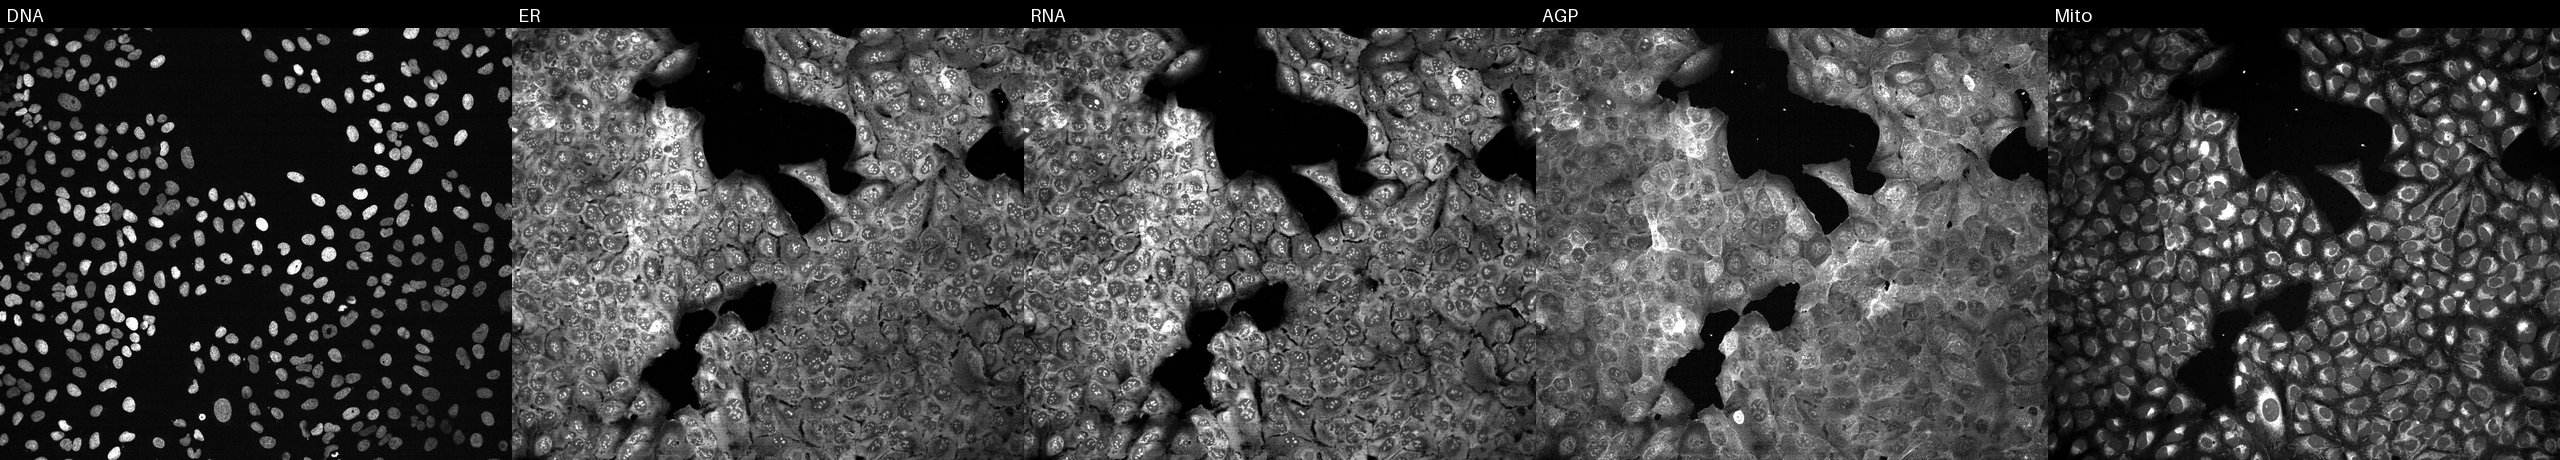
High-content fluorescence microscopy (Cell Painting). Cell line: U2OS. Perturbation: with HCCS knocked out by CRISPR. From left to right: DNA (nuclei); ER (endoplasmic reticulum); RNA (nucleoli and cytoplasmic RNA); AGP (actin cytoskeleton, Golgi, and plasma membrane); Mito (mitochondria).